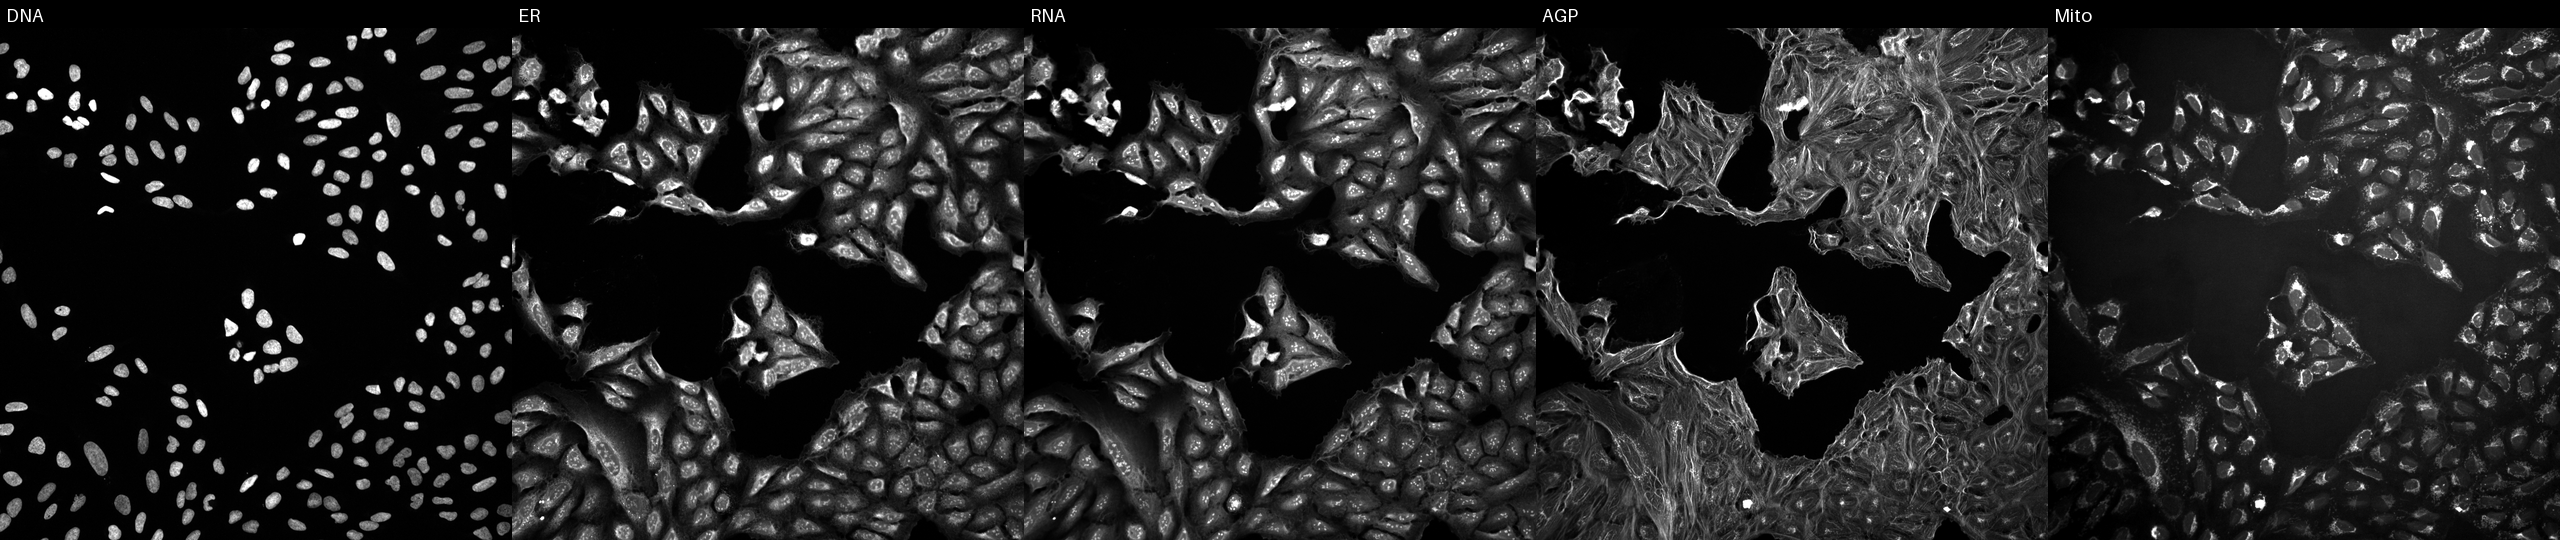
This image strip shows the five Cell Painting channels for a single field of U2OS cells exposed to DMSO alone as a negative control (JUMP id JCP2022_033924). Channels (left→right): DNA (nuclei); ER (endoplasmic reticulum); RNA (nucleoli and cytoplasmic RNA); AGP (actin cytoskeleton, Golgi, and plasma membrane); Mito (mitochondria).